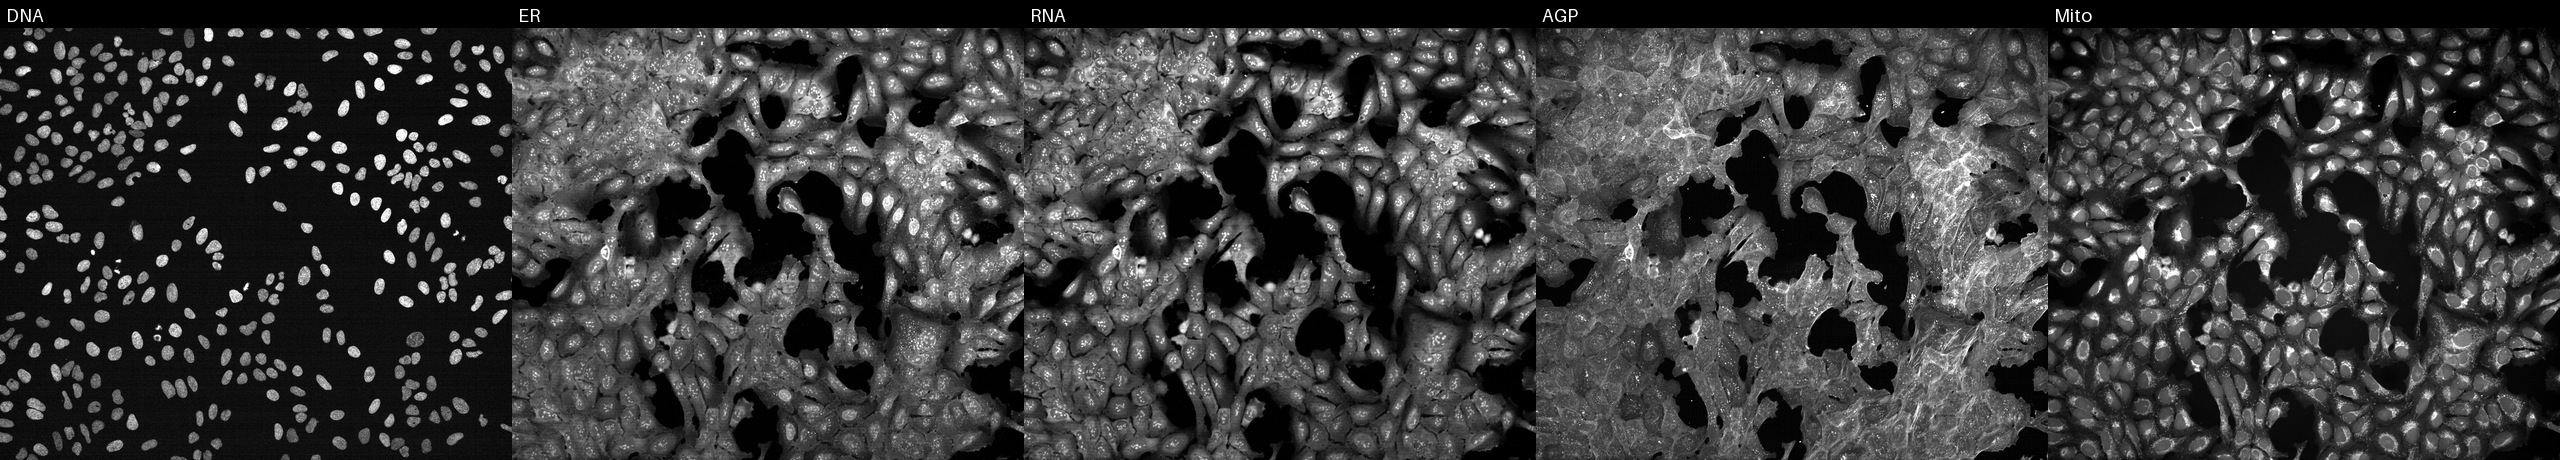
U2OS cells, Cell Painting assay, exposed to a small-molecule compound (JUMP id JCP2022_107658). From left to right: DNA (nuclei); ER (endoplasmic reticulum); RNA (nucleoli and cytoplasmic RNA); AGP (actin cytoskeleton, Golgi, and plasma membrane); Mito (mitochondria). Each panel is percentile-stretched 16-bit fluorescence.